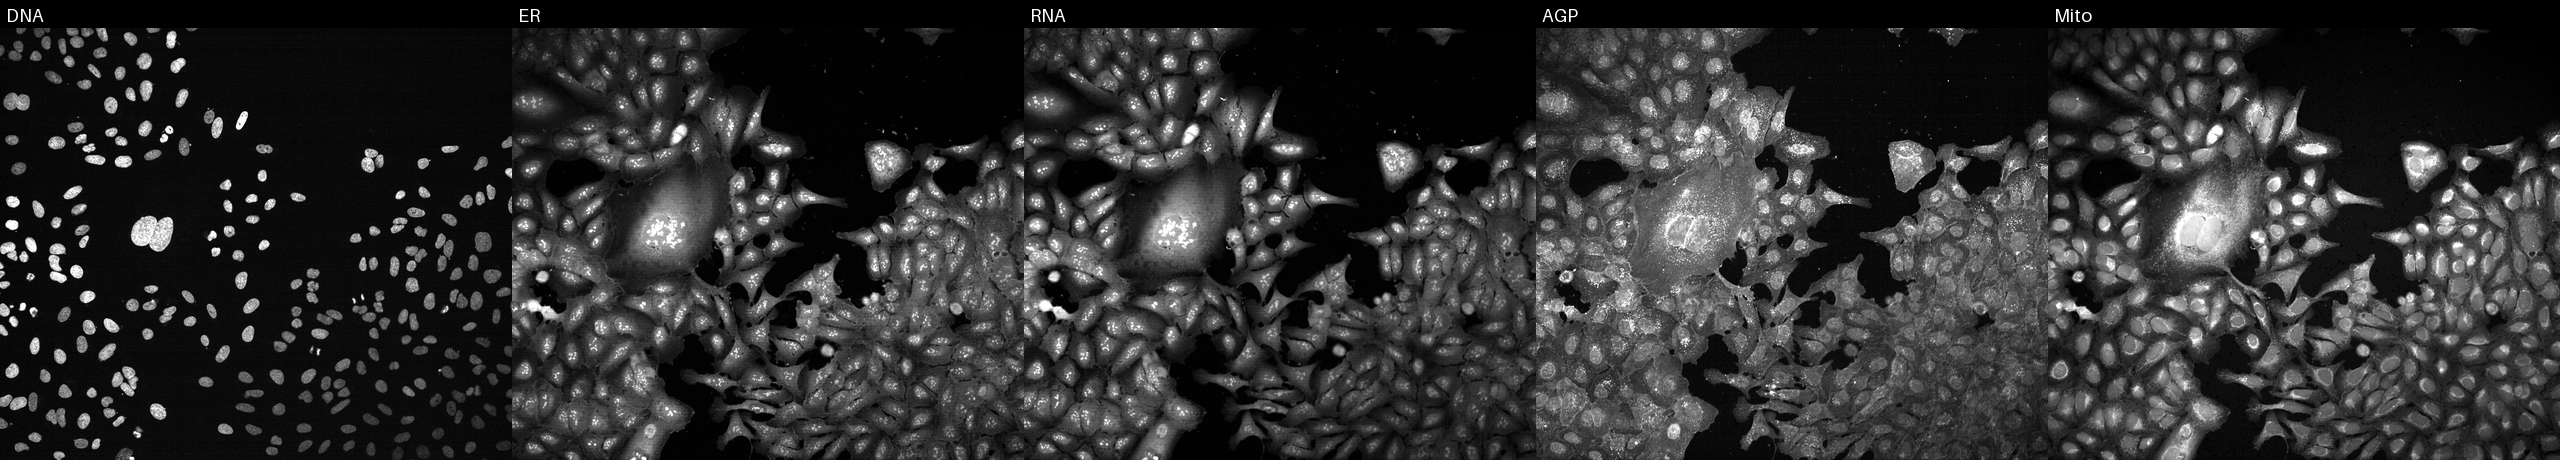
The five panels, left to right, show Hoechst 33342, concanavalin A, SYTO 14, phalloidin and WGA, MitoTracker. U2OS osteosarcoma cells following CRISPR knockout of SH3BGR. Cell Painting assay, JUMP-CP dataset.